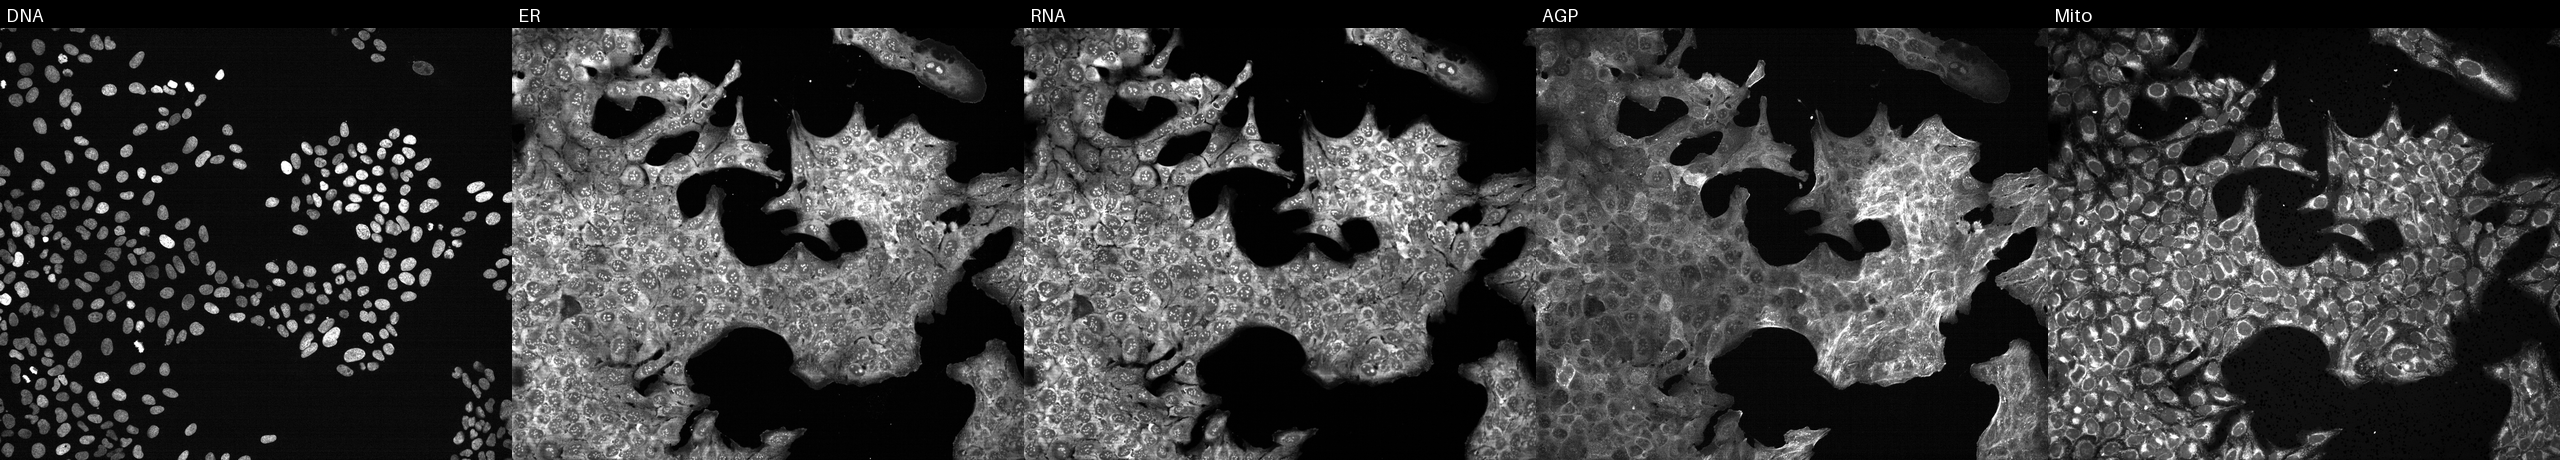
Five-channel Cell Painting image of U2OS cells treated with LY2109761 (positive-control compound). From left to right: DNA (nuclei); ER (endoplasmic reticulum); RNA (nucleoli and cytoplasmic RNA); AGP (actin cytoskeleton, Golgi, and plasma membrane); Mito (mitochondria).